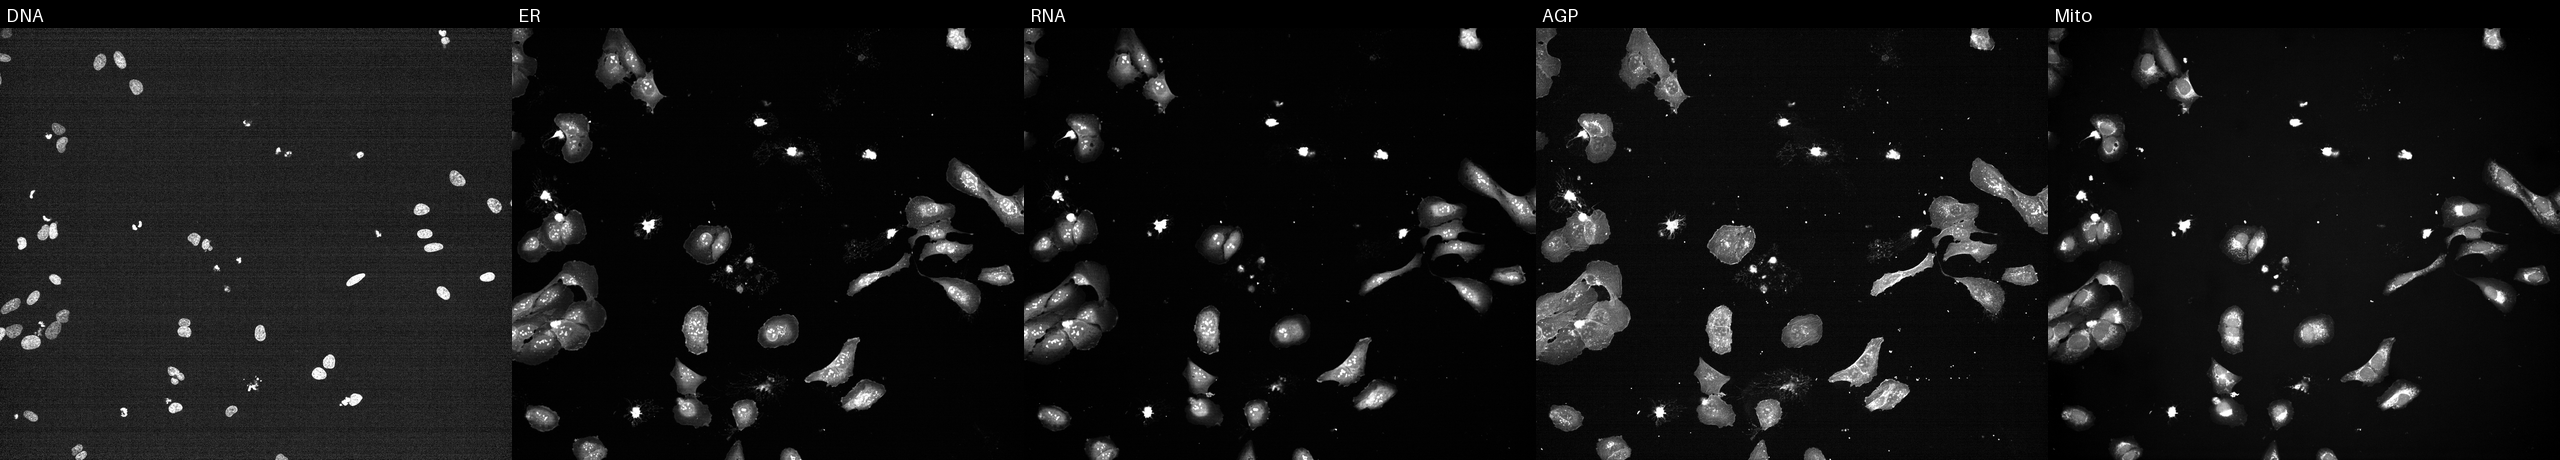
Five-channel Cell Painting image of U2OS cells exposed to the positive-control compound TC-S-7004 (JUMP id JCP2022_012818). Channels (left→right): DNA (nuclei); ER (endoplasmic reticulum); RNA (nucleoli and cytoplasmic RNA); AGP (actin cytoskeleton, Golgi, and plasma membrane); Mito (mitochondria). Source 7, plate CP1-SC1-25, well K12.